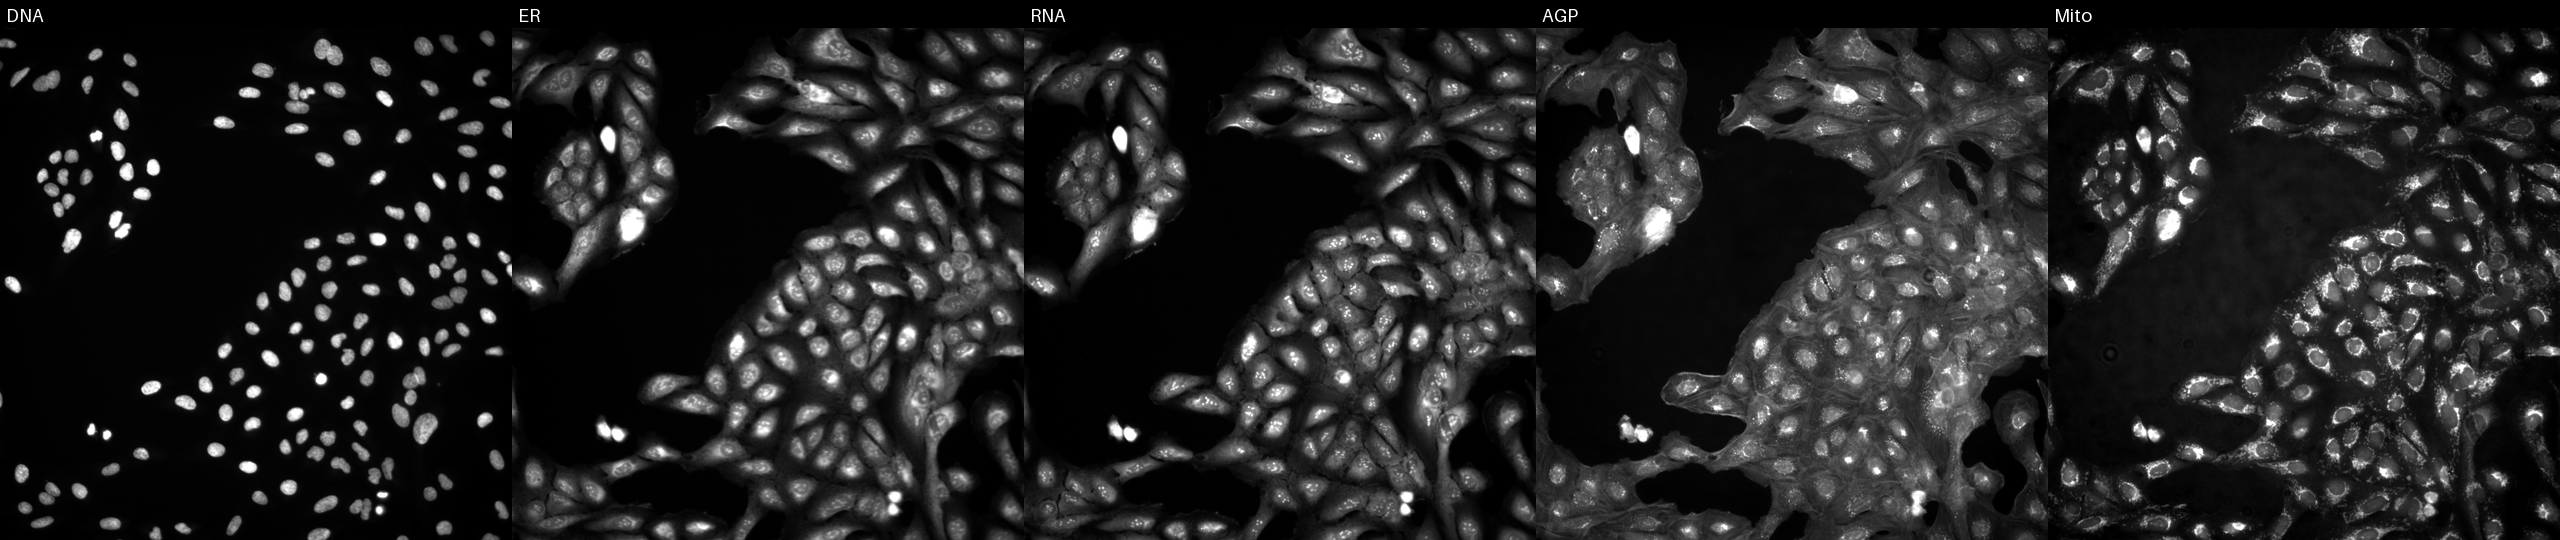
Panels show, left to right, Hoechst 33342, concanavalin A, SYTO 14, phalloidin and WGA, MitoTracker. U2OS osteosarcoma cells untreated (empty-well control). Cell Painting assay, JUMP-CP dataset.